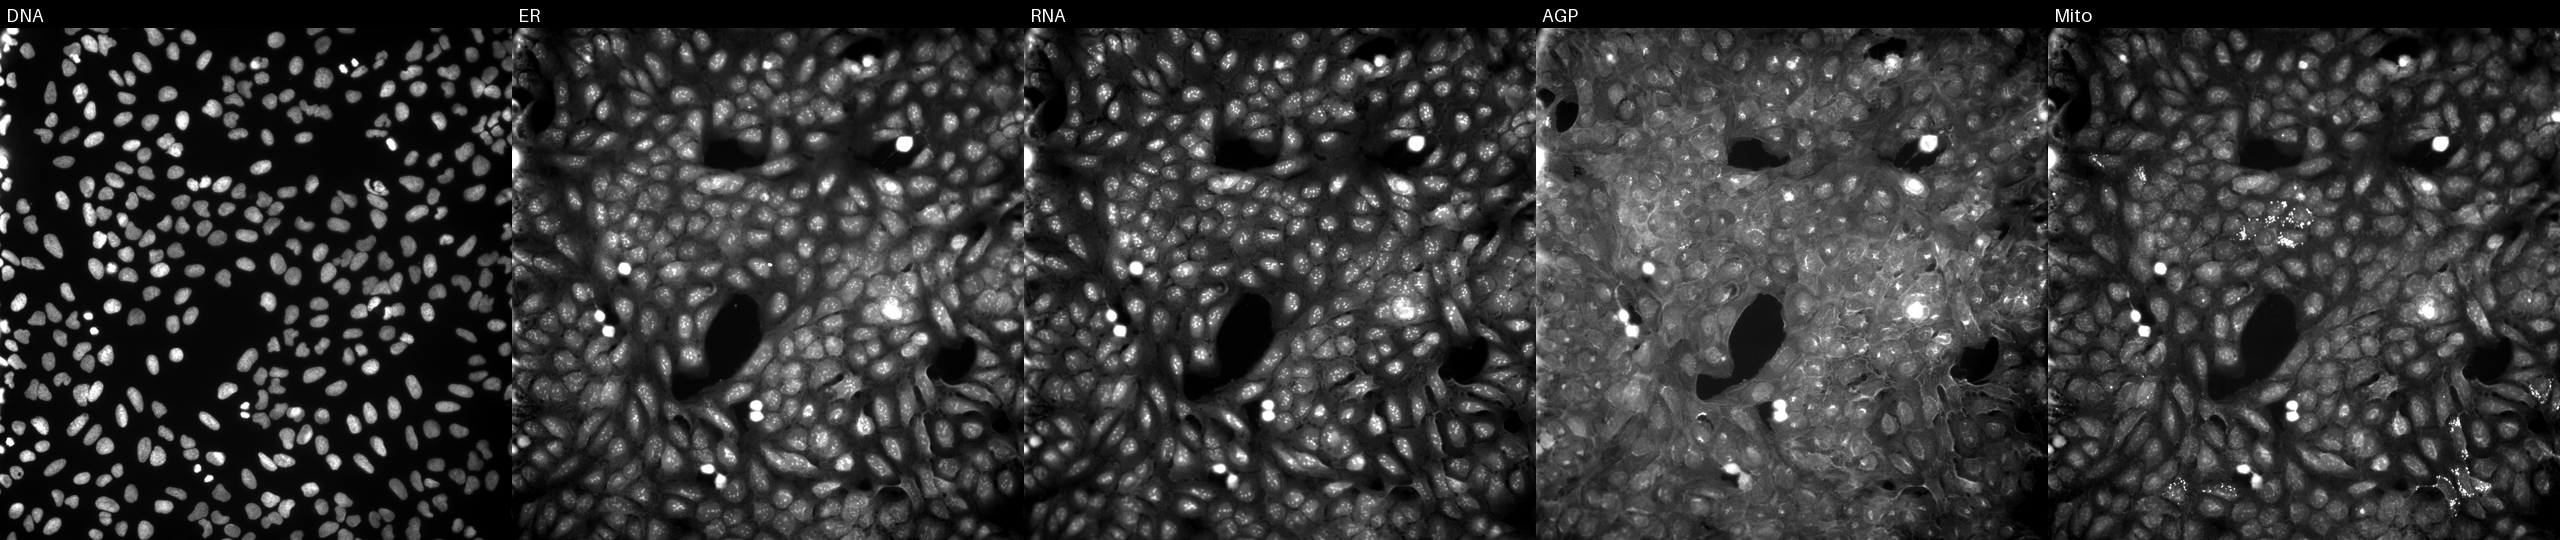
JUMP Cell Painting — COMPOUND plate. U2OS cells perturbed with a small-molecule compound (InChIKey LXGXFAHDVDRRCG-UHFFFAOYSA-N) [SMILES: Nc1c(C(=O)Nc2ccc(Cl)c(C(=O)O)c2)sc2nc3c(cc12)CCCC3] (JUMP id JCP2022_052316). Panels show, left to right, Hoechst 33342, concanavalin A, SYTO 14, phalloidin and WGA, MitoTracker.